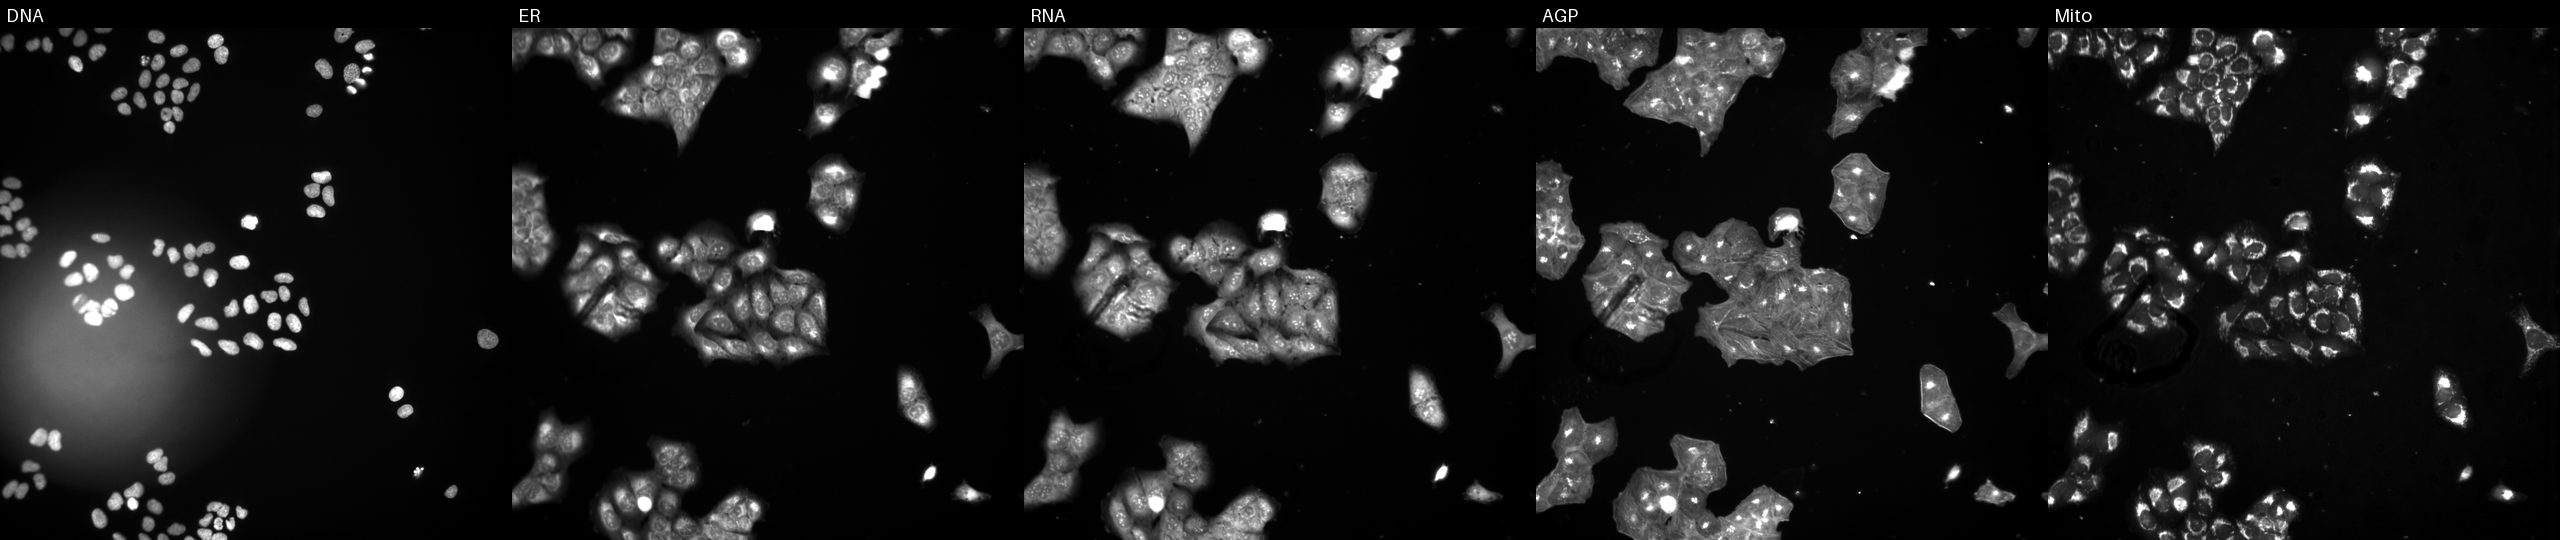
This image strip shows the five Cell Painting channels for a single field of U2OS cells treated with NVS-PAK1-1 (positive-control compound) (JUMP id JCP2022_064022). The five panels, left to right, show Hoechst 33342, concanavalin A, SYTO 14, phalloidin and WGA, MitoTracker.